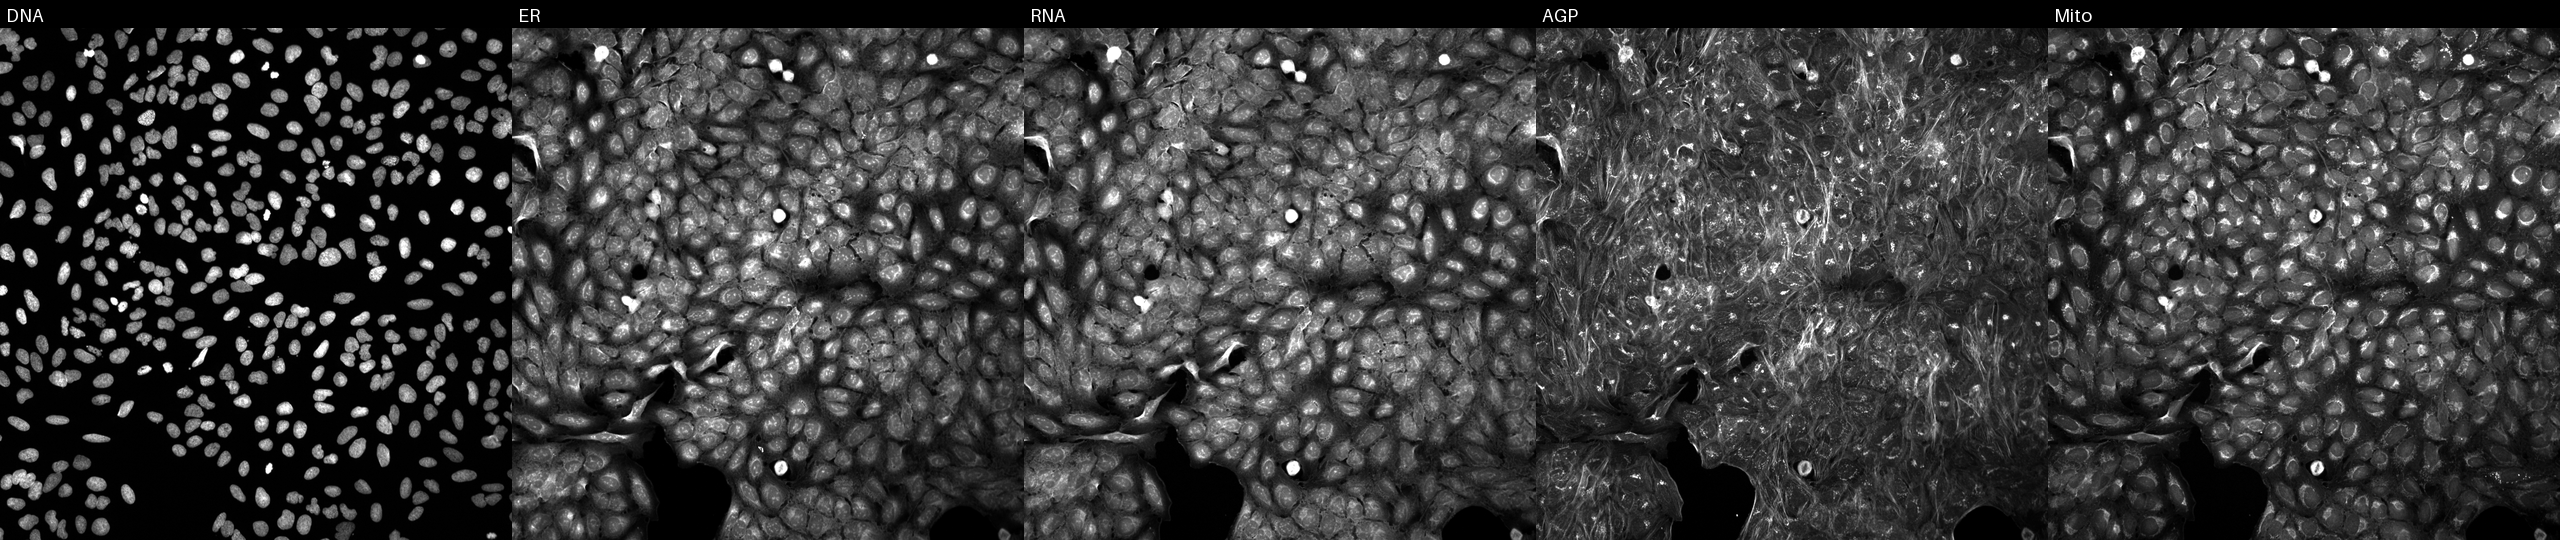
U2OS cells, Cell Painting assay, perturbed with a small-molecule compound (InChIKey OGDHPVAFRIBCEL-UHFFFAOYSA-N) [SMILES: O=C(N=c1nccc[nH]1)C1CCN(Cc2cccc3cccnc23)CC1] (JUMP id JCP2022_063584). Channels (left→right): DNA (nuclei); ER (endoplasmic reticulum); RNA (nucleoli and cytoplasmic RNA); AGP (actin cytoskeleton, Golgi, and plasma membrane); Mito (mitochondria). Each panel is percentile-stretched 16-bit fluorescence.